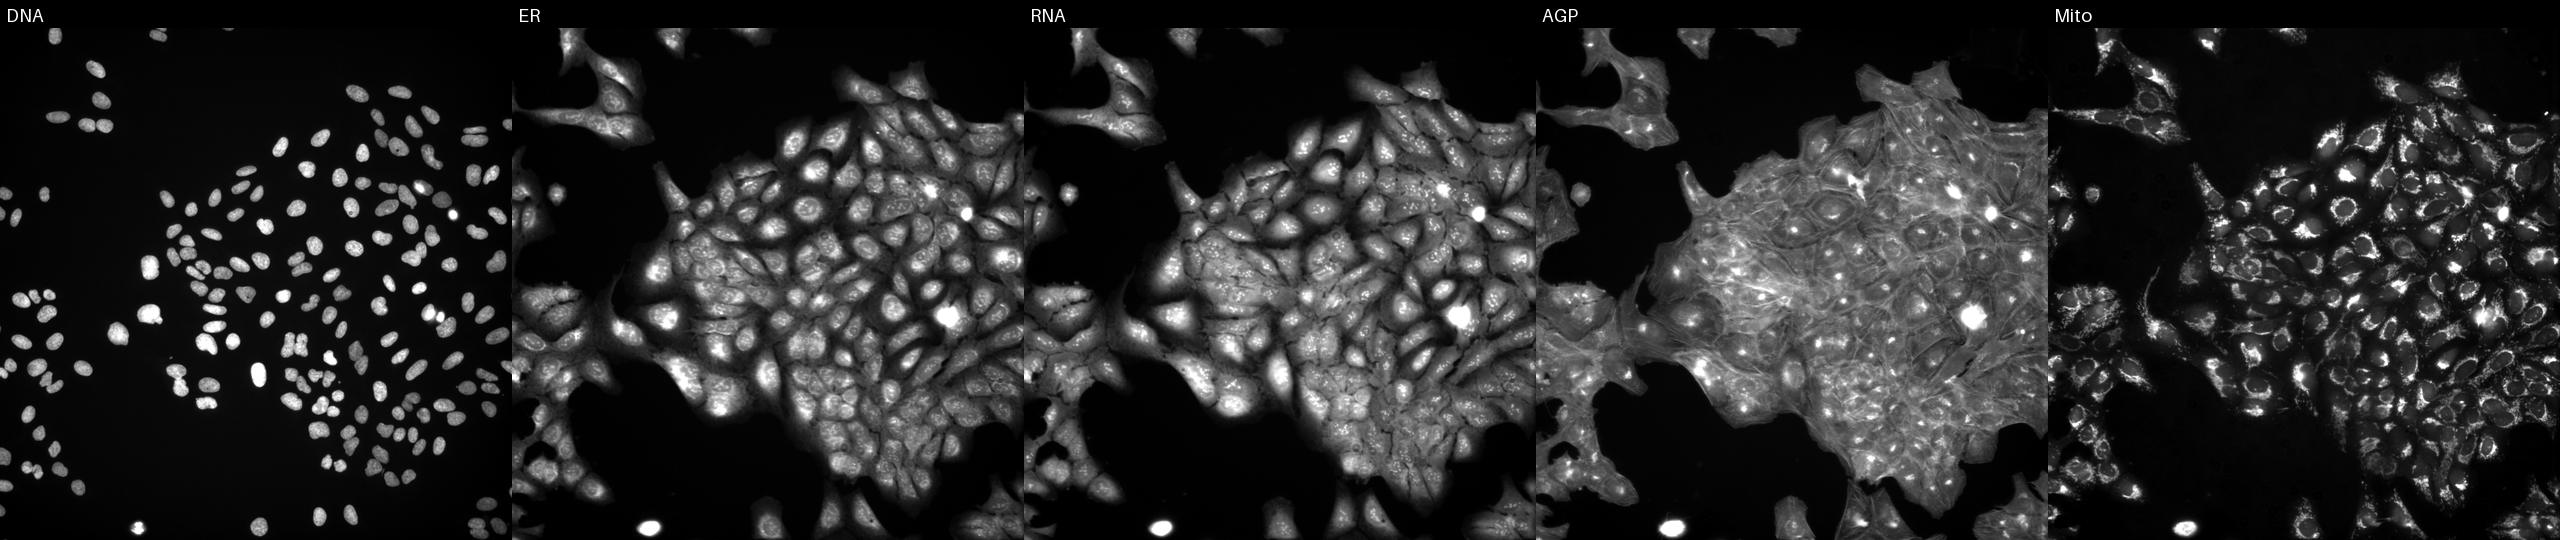
High-content fluorescence microscopy (Cell Painting). Cell line: U2OS. Perturbation: perturbed with a small-molecule compound (InChIKey TYNLGDBUJLVSMA-UHFFFAOYSA-N) (JUMP id JCP2022_087562). Channels (left→right): DNA, ER, RNA, AGP, and Mito.